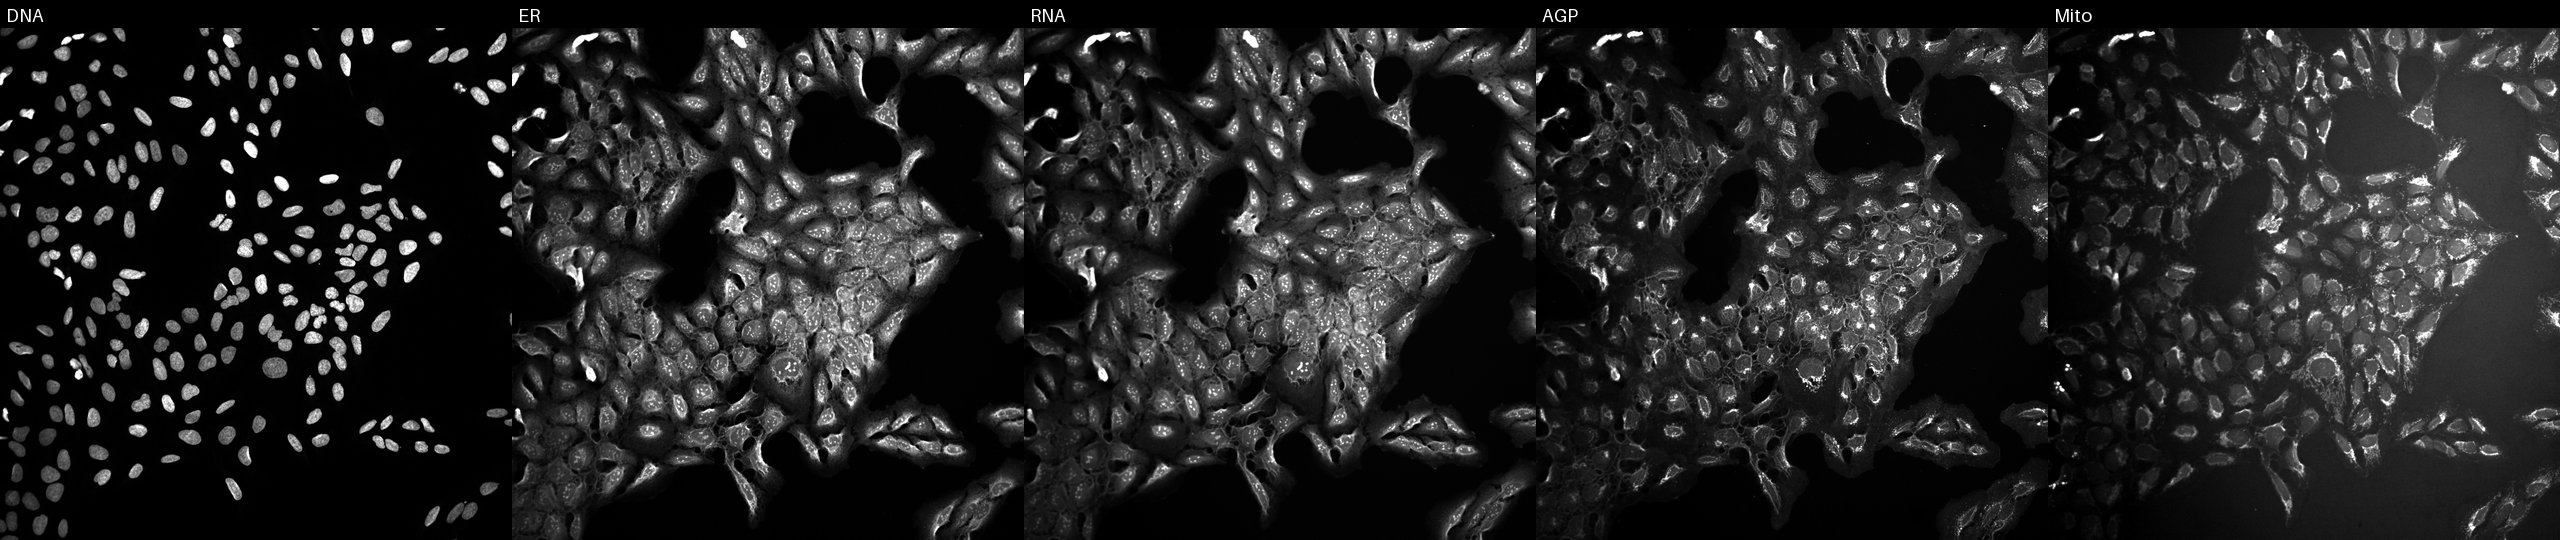
Five-channel Cell Painting image of U2OS cells treated with a small-molecule compound (InChIKey FYIBXBFDXNPBSF-UHFFFAOYSA-N) [SMILES: O=C(NNC(=O)c1ccc(CNS(=O)(=O)c2ccc(F)c(Cl)c2)cc1)c1ccccc1]. The five panels, left to right, show Hoechst 33342, concanavalin A, SYTO 14, phalloidin and WGA, MitoTracker. Source 10, plate Dest210803-153958, well J23.